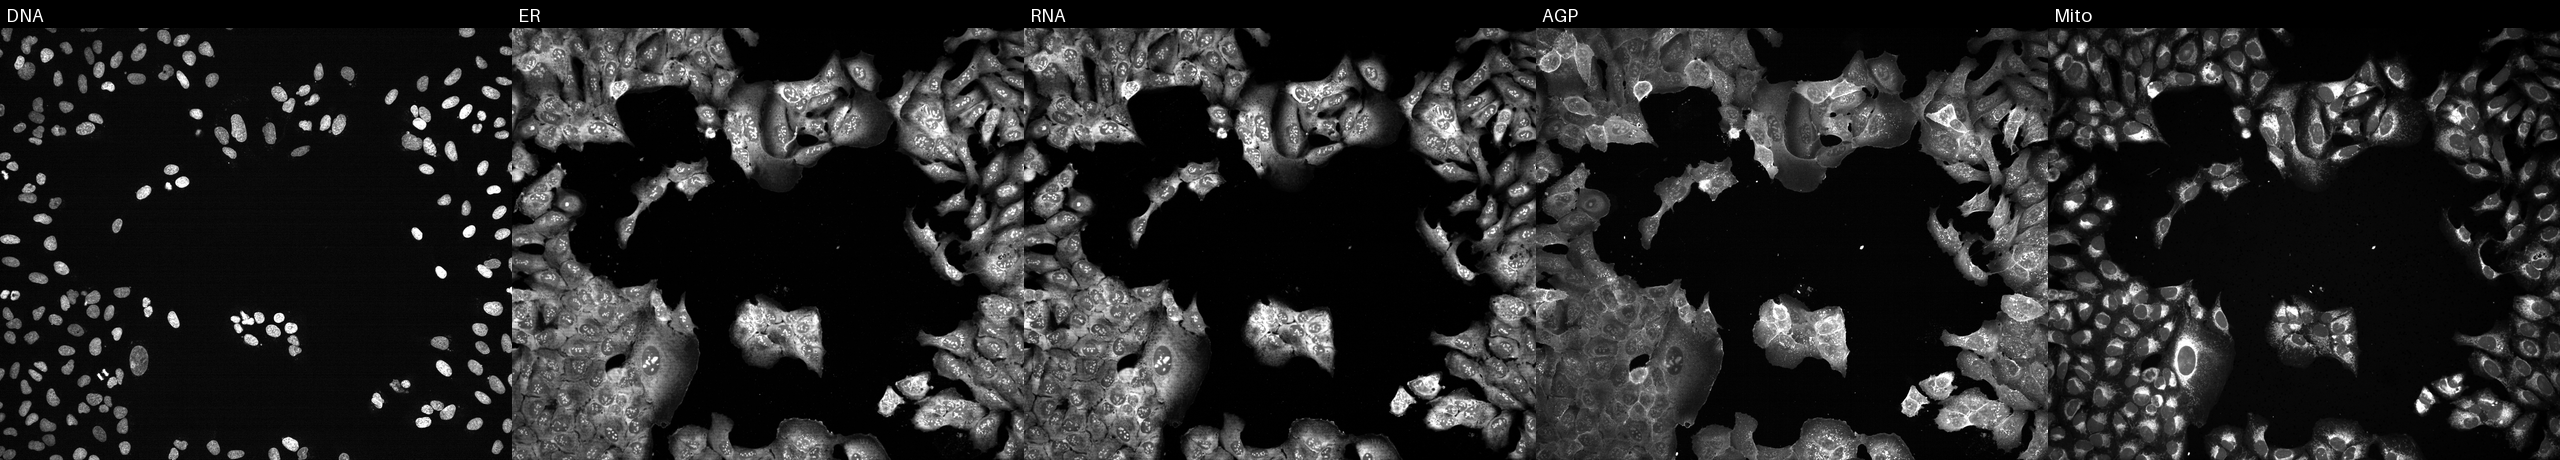
This image strip shows the five Cell Painting channels for a single field of U2OS cells following CRISPR knockout of KLK11 (JUMP id JCP2022_803720). The five panels, left to right, show DNA (nuclei); ER (endoplasmic reticulum); RNA (nucleoli and cytoplasmic RNA); AGP (actin cytoskeleton, Golgi, and plasma membrane); Mito (mitochondria). Source 13, plate CP-CC9-R6-19, well E13.